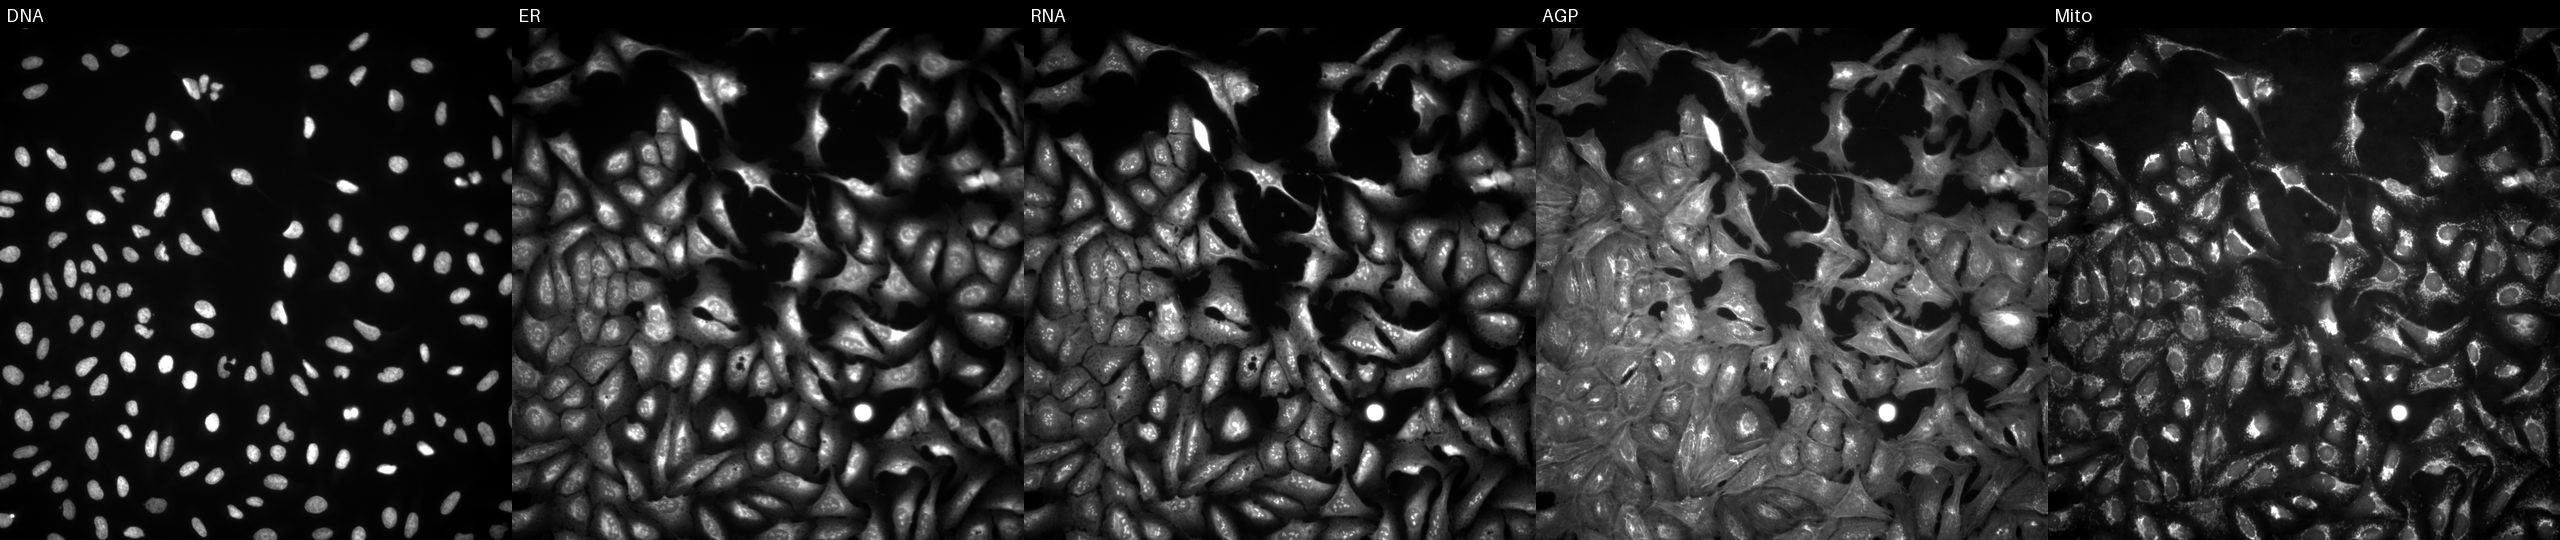
U2OS cells, Cell Painting assay, expressing LacZ (ORF negative control) (JUMP id JCP2022_915131). From left to right: DNA, ER, RNA, AGP, and Mito. Each panel is percentile-stretched 16-bit fluorescence.